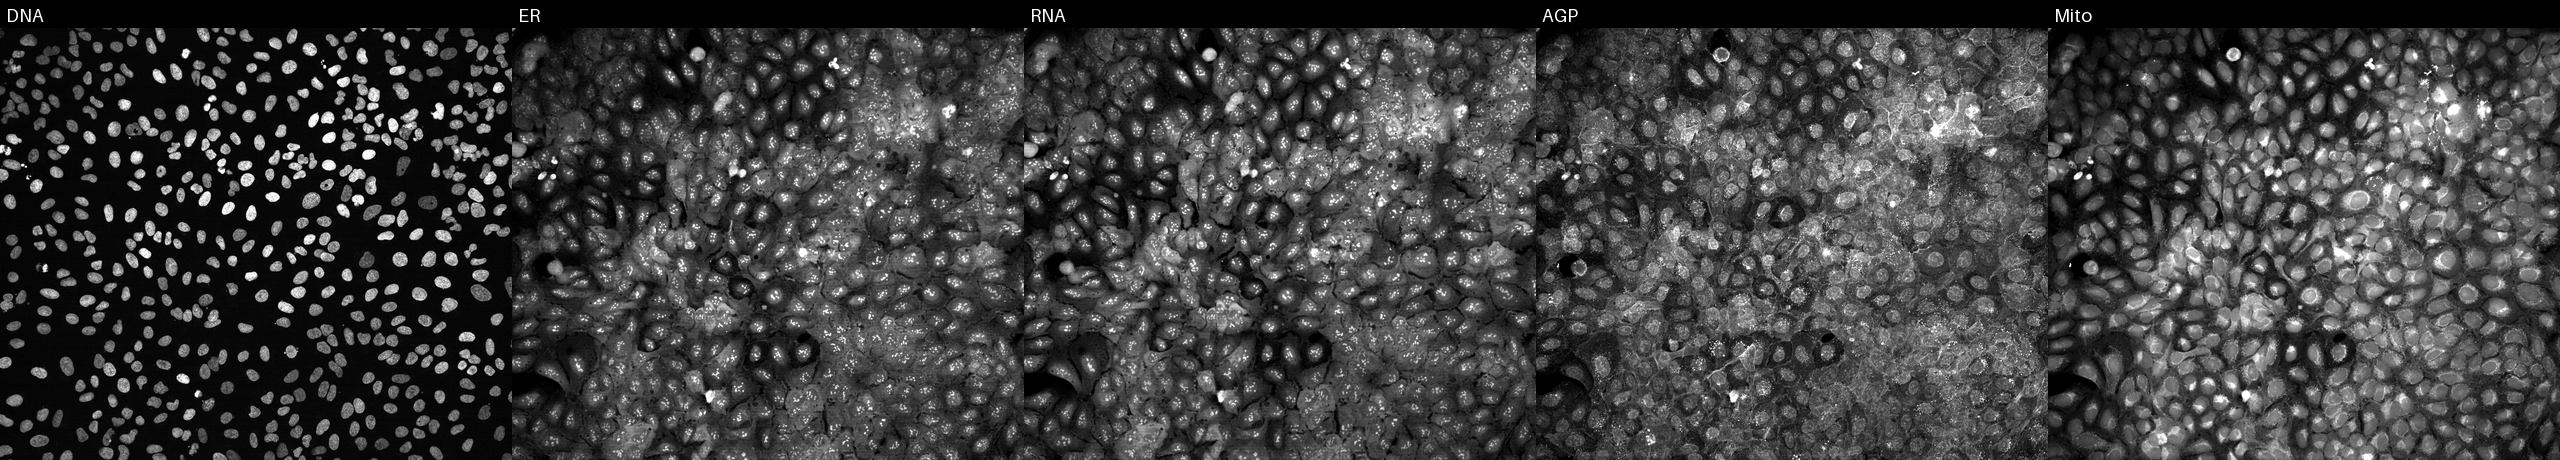
High-content fluorescence microscopy (Cell Painting). Cell line: U2OS. Perturbation: CRISPR-edited to disrupt NGLY1 (JUMP id JCP2022_804564). The five panels, left to right, show DNA (nuclei); ER (endoplasmic reticulum); RNA (nucleoli and cytoplasmic RNA); AGP (actin cytoskeleton, Golgi, and plasma membrane); Mito (mitochondria). Source 13, plate CP-CC9-R1-01, well P18.